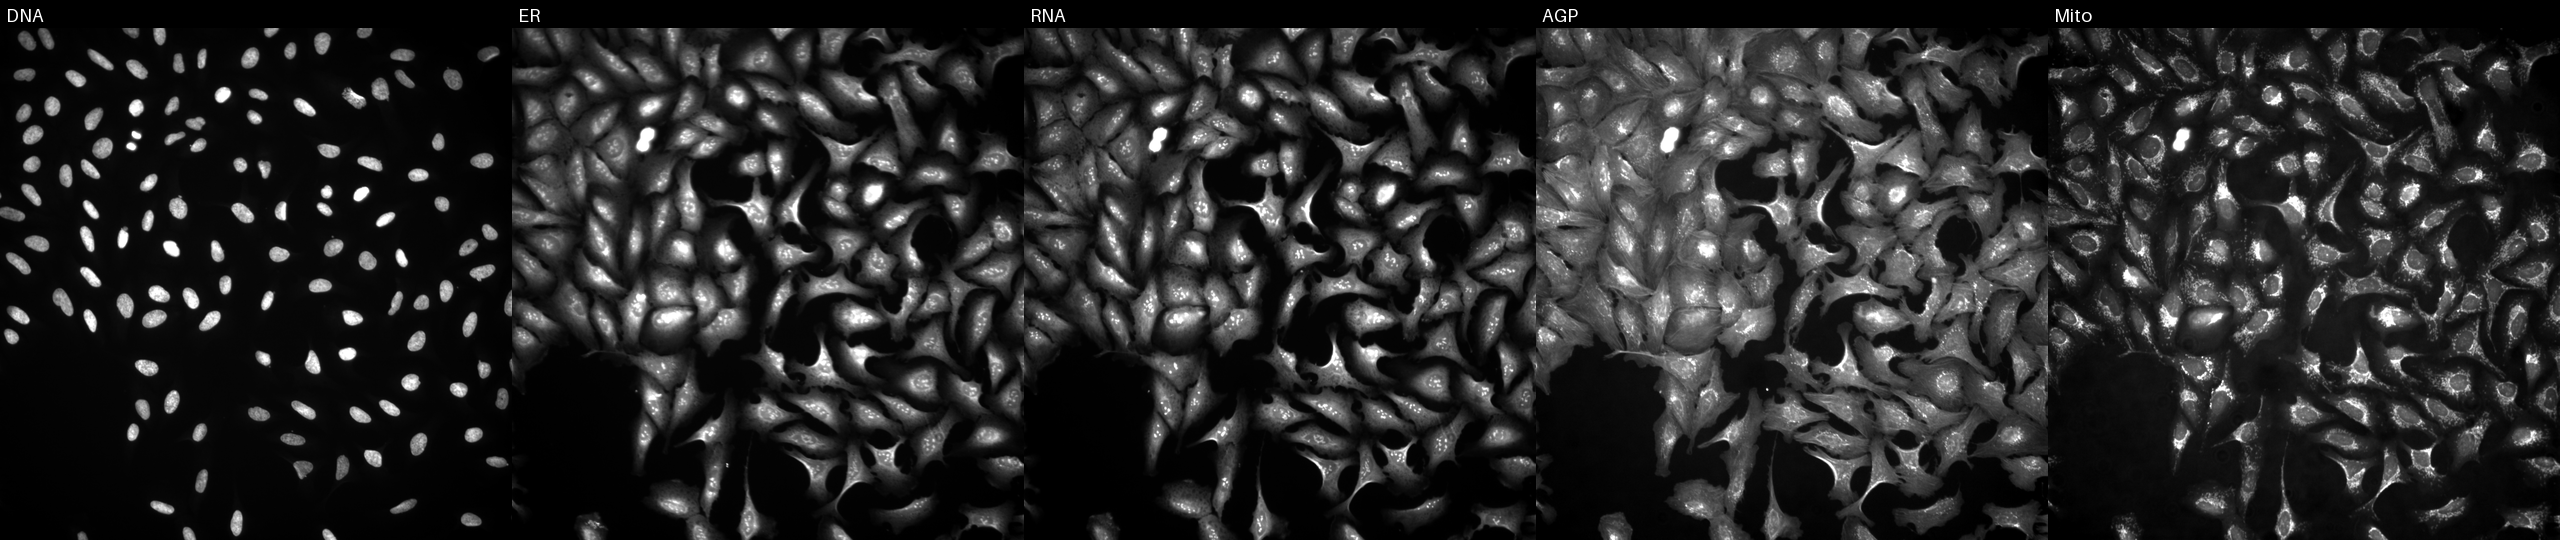
Five-channel Cell Painting image of U2OS cells expressing HcRed (ORF negative control). Channels (left→right): Hoechst 33342, concanavalin A, SYTO 14, phalloidin and WGA, MitoTracker. Source 4, plate BR00124787, well D07.